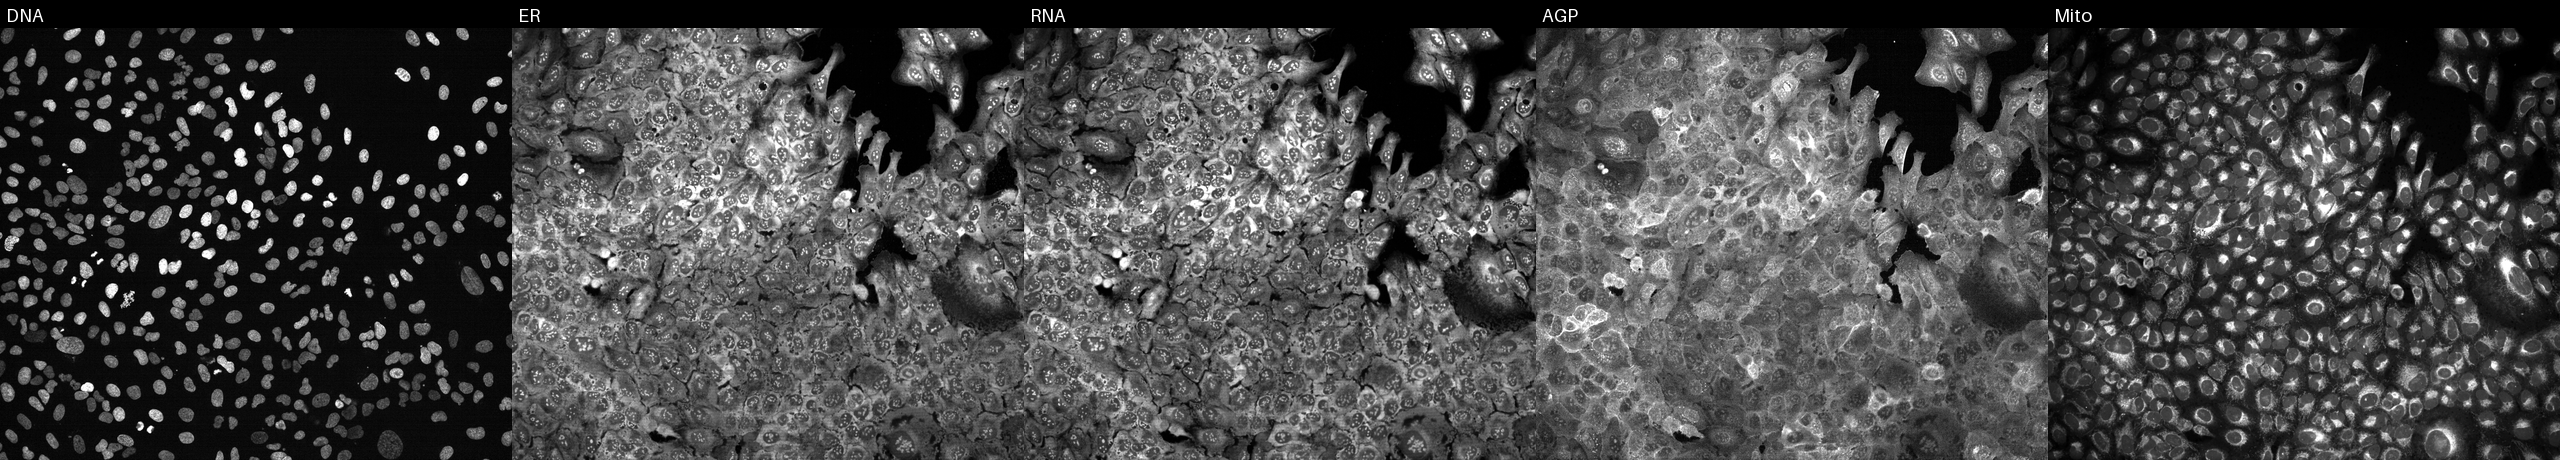
JUMP Cell Painting — CRISPR plate. U2OS cells CRISPR-edited to disrupt ITGA5 (JUMP id JCP2022_803489). Panels show, left to right, DNA (nuclei); ER (endoplasmic reticulum); RNA (nucleoli and cytoplasmic RNA); AGP (actin cytoskeleton, Golgi, and plasma membrane); Mito (mitochondria). Source 13, plate CP-CC9-R2-02, well K14.